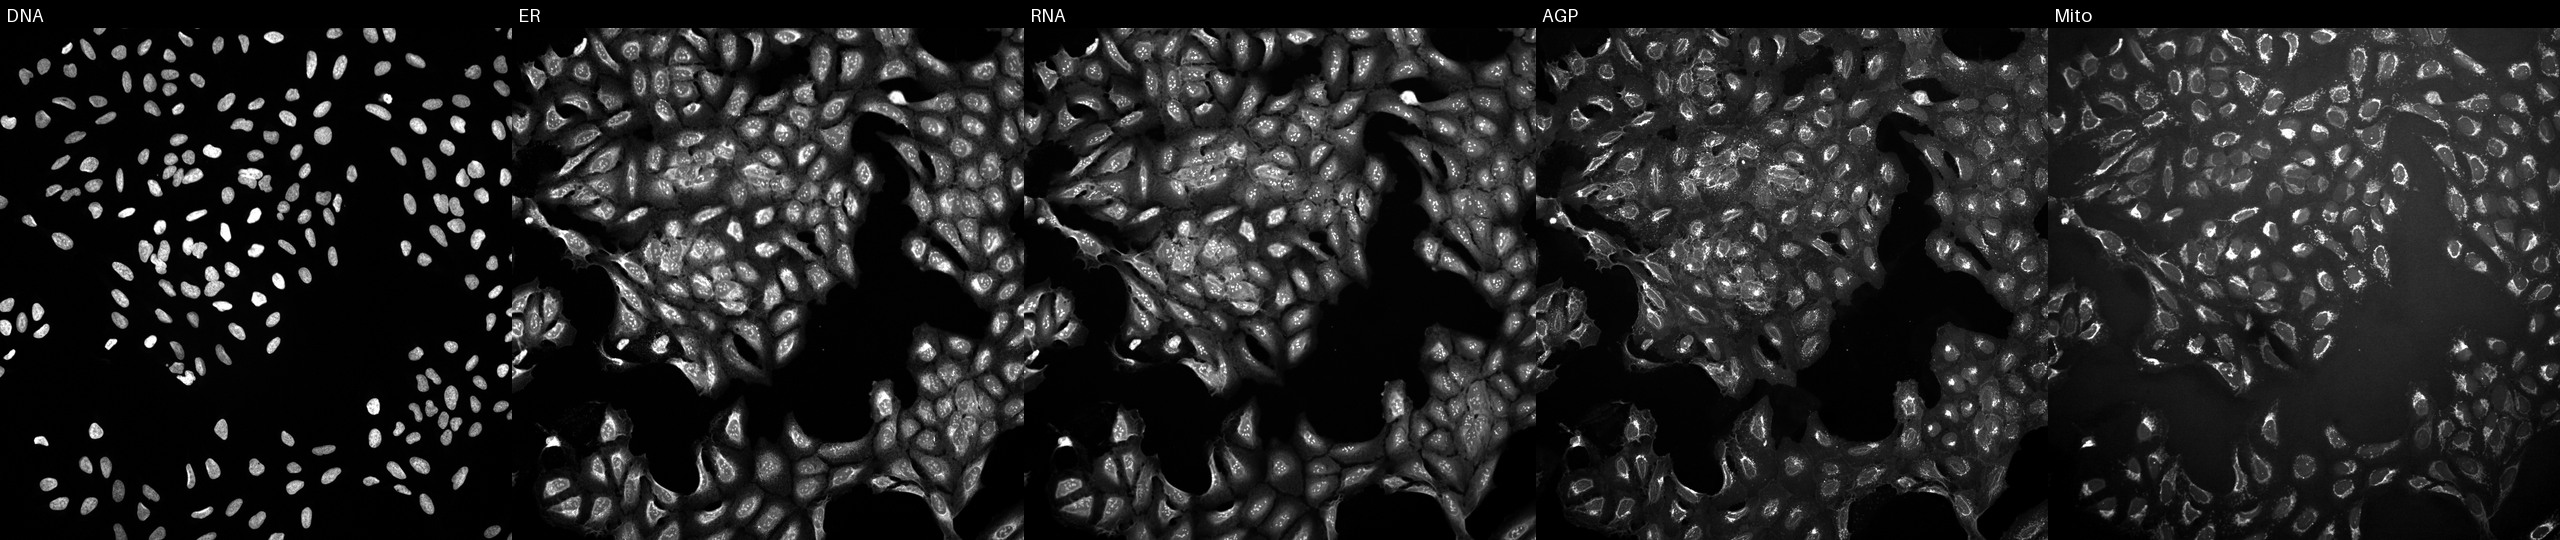
High-content fluorescence microscopy (Cell Painting). Cell line: U2OS. Perturbation: exposed to DMSO alone as a negative control (JUMP id JCP2022_033924). From left to right: Hoechst 33342, concanavalin A, SYTO 14, phalloidin and WGA, MitoTracker.